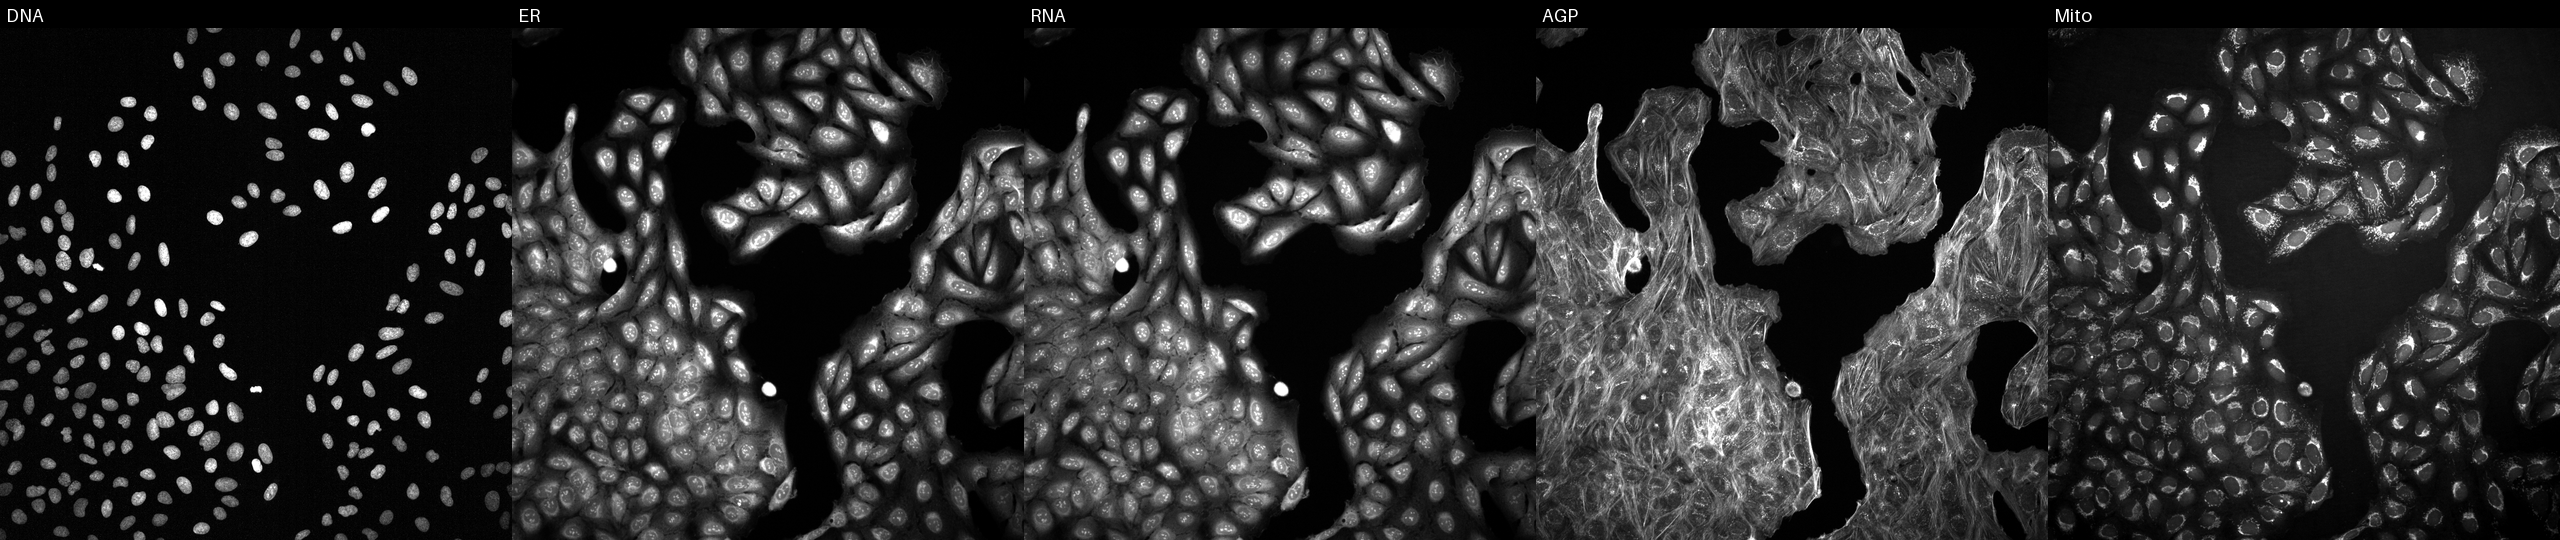
High-content fluorescence microscopy (Cell Painting). Cell line: U2OS. Perturbation: treated with a small-molecule compound (InChIKey WRLVHADVOGFZOZ-UHFFFAOYSA-N) [SMILES: CCOc1ccccc1N=Nc1c(C)[nH]n(-c2nc(-c3ccccc3)cs2)c1=O] (JUMP id JCP2022_100688). The five panels, left to right, show DNA (nuclei); ER (endoplasmic reticulum); RNA (nucleoli and cytoplasmic RNA); AGP (actin cytoskeleton, Golgi, and plasma membrane); Mito (mitochondria). Source 2, plate 1053600674, well F18.